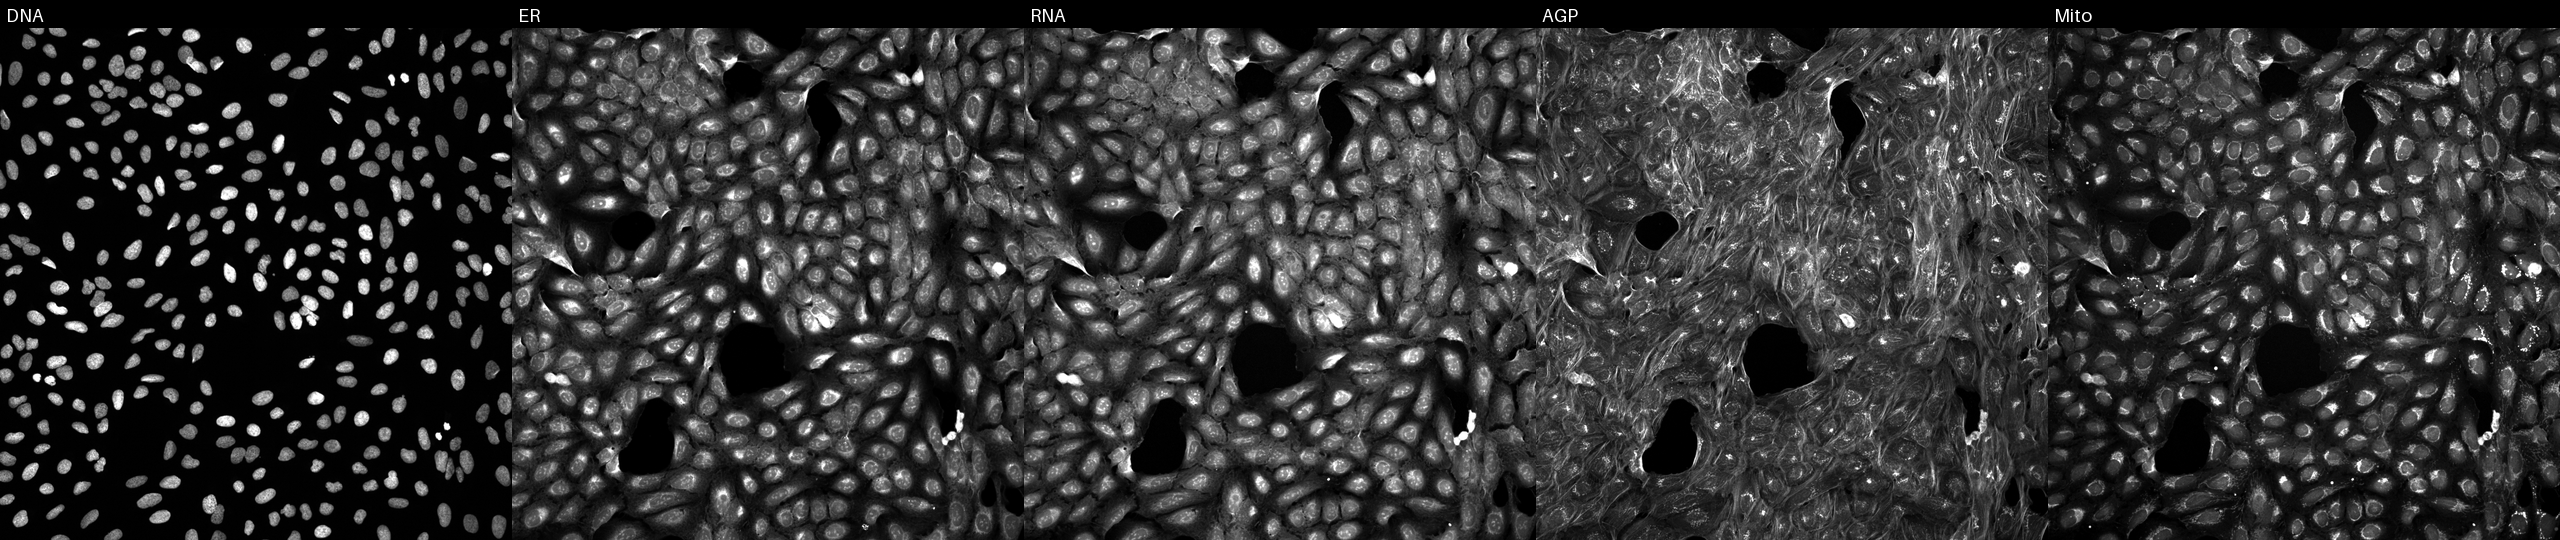
High-content fluorescence microscopy (Cell Painting). Cell line: U2OS. Perturbation: exposed to DMSO alone as a negative control (JUMP id JCP2022_033924). Channels (left→right): DNA (nuclei); ER (endoplasmic reticulum); RNA (nucleoli and cytoplasmic RNA); AGP (actin cytoskeleton, Golgi, and plasma membrane); Mito (mitochondria). Source 5, plate ACPJUM051, well L03.